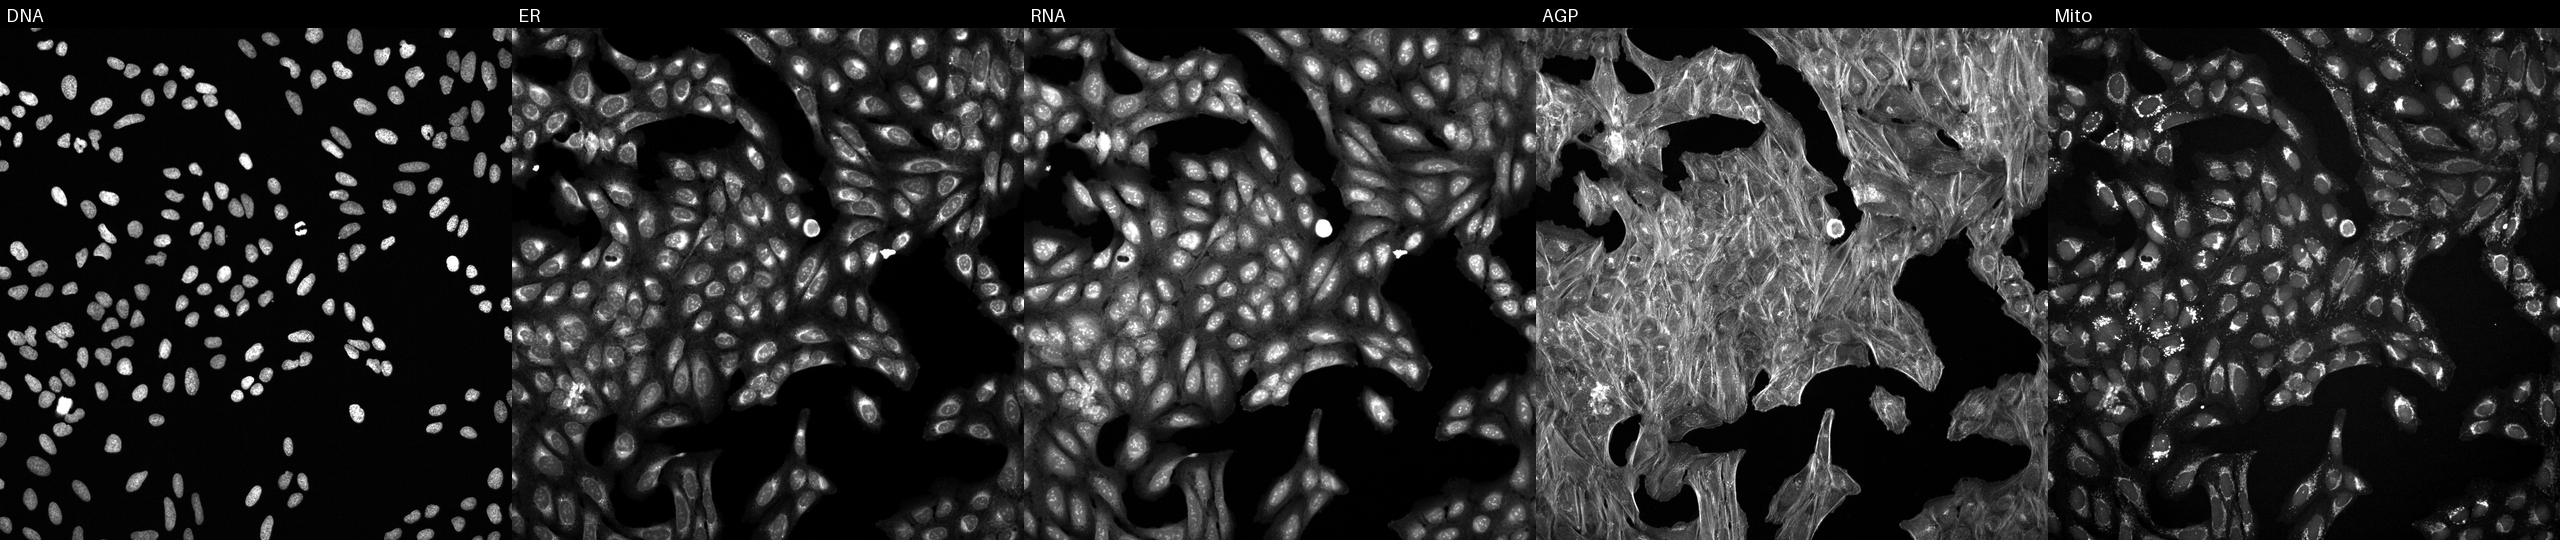
Panels show, left to right, DNA, ER, RNA, AGP, and Mito. U2OS osteosarcoma cells perturbed with a small-molecule compound (InChIKey GXMNIMHAKJDSOG-UHFFFAOYSA-N) (JUMP id JCP2022_028394). Cell Painting assay, JUMP-CP dataset. Source 6, plate 110000293083, well H20.